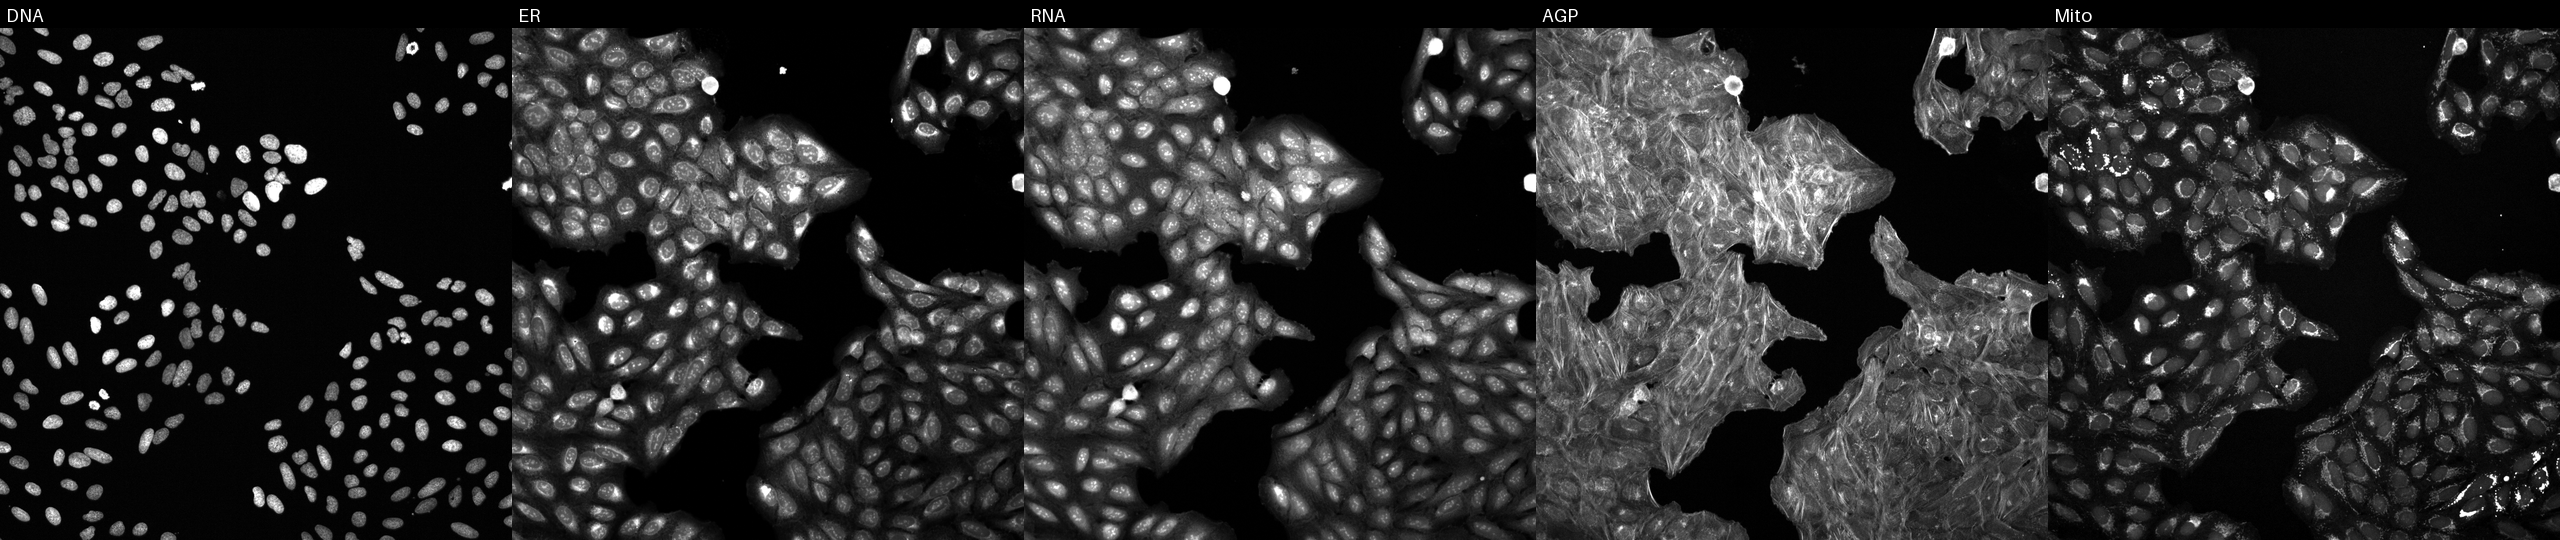
JUMP Cell Painting — TARGET2 plate. U2OS cells treated with a small-molecule compound (InChIKey NQDJXKOVJZTUJA-UHFFFAOYSA-N) (JUMP id JCP2022_060649). Channels (left→right): Hoechst 33342, concanavalin A, SYTO 14, phalloidin and WGA, MitoTracker. Source 6, plate 110000293093, well A19.